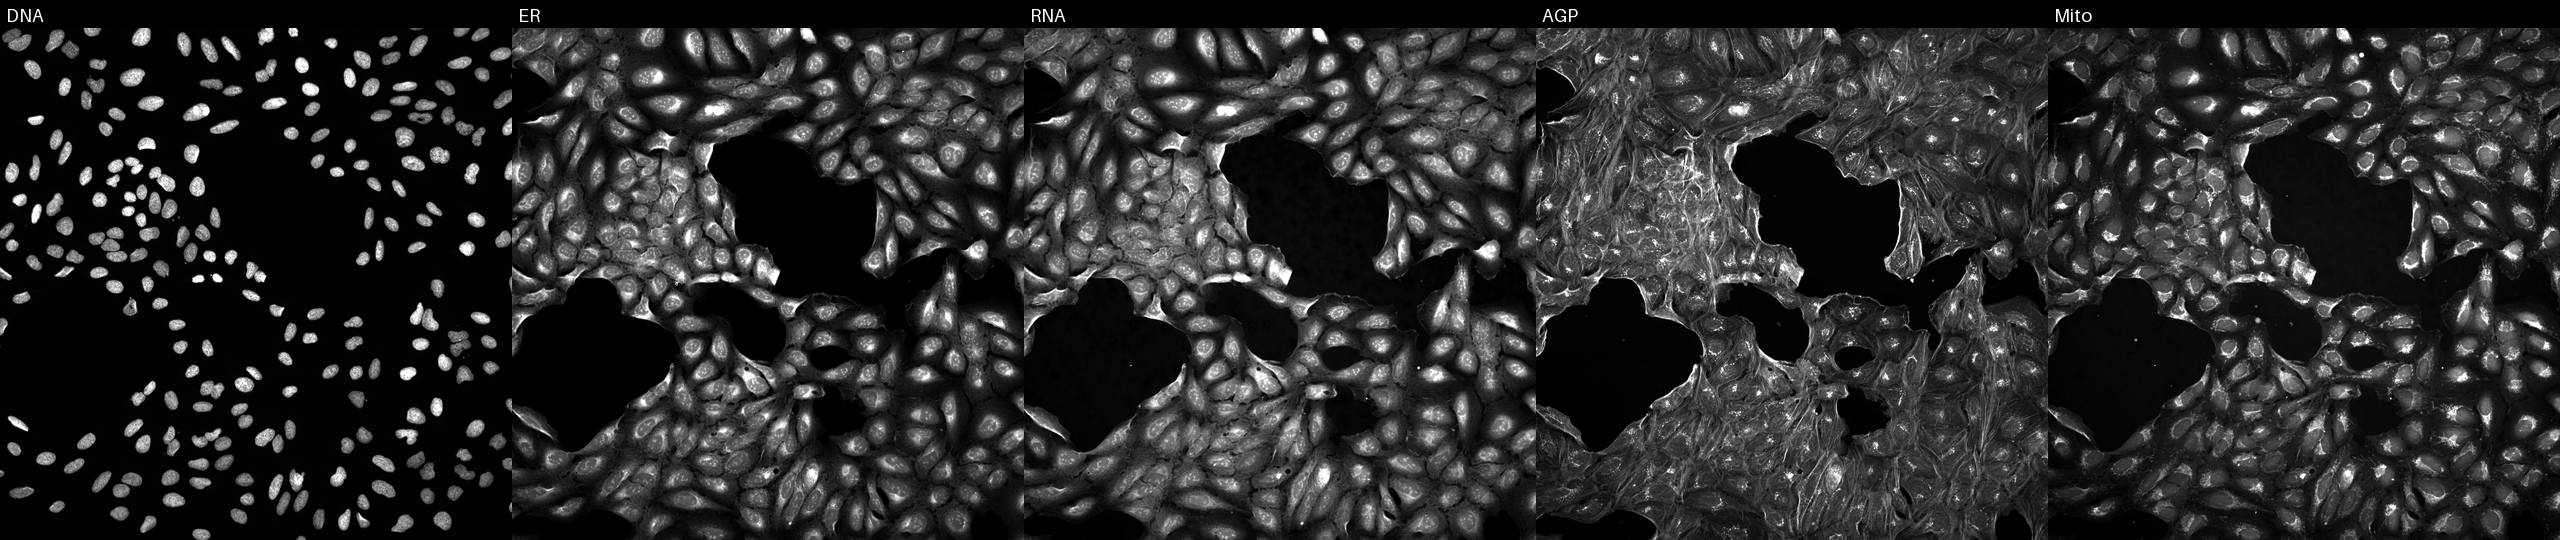
Channels (left→right): Hoechst 33342, concanavalin A, SYTO 14, phalloidin and WGA, MitoTracker. U2OS osteosarcoma cells exposed to DMSO alone as a negative control. Cell Painting assay, JUMP-CP dataset.